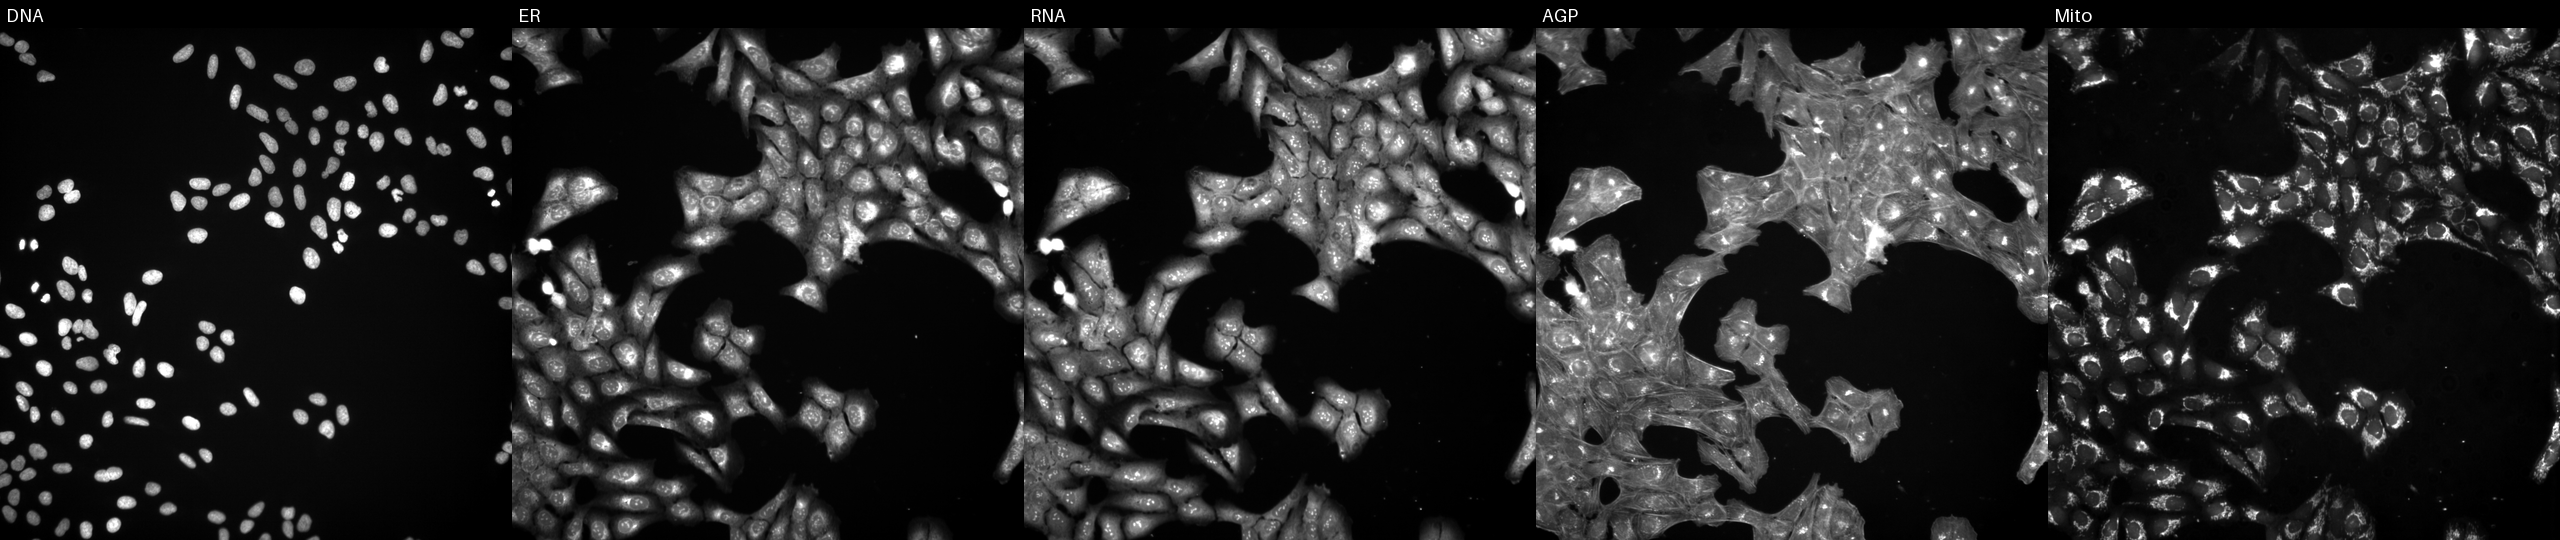
The five panels, left to right, show DNA (nuclei); ER (endoplasmic reticulum); RNA (nucleoli and cytoplasmic RNA); AGP (actin cytoskeleton, Golgi, and plasma membrane); Mito (mitochondria). U2OS osteosarcoma cells perturbed with a small-molecule compound (InChIKey GTCLTPXHMIWRCO-UHFFFAOYSA-N) (JUMP id JCP2022_027596). Cell Painting assay, JUMP-CP dataset.